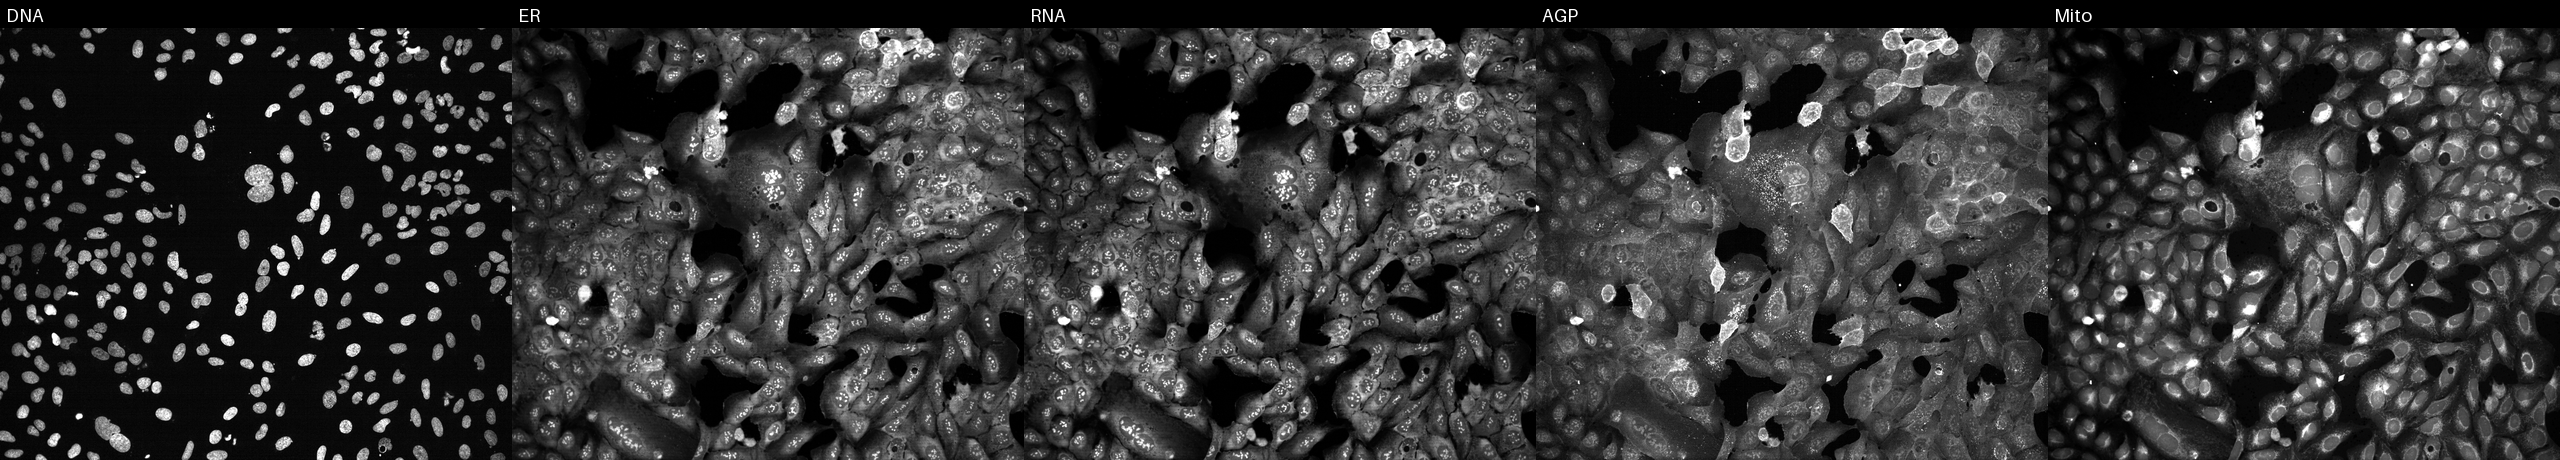
This image strip shows the five Cell Painting channels for a single field of U2OS cells with ATP1A3 knocked out by CRISPR. Channels (left→right): DNA, ER, RNA, AGP, and Mito. Source 13, plate CP-CC9-R5-01, well J16.